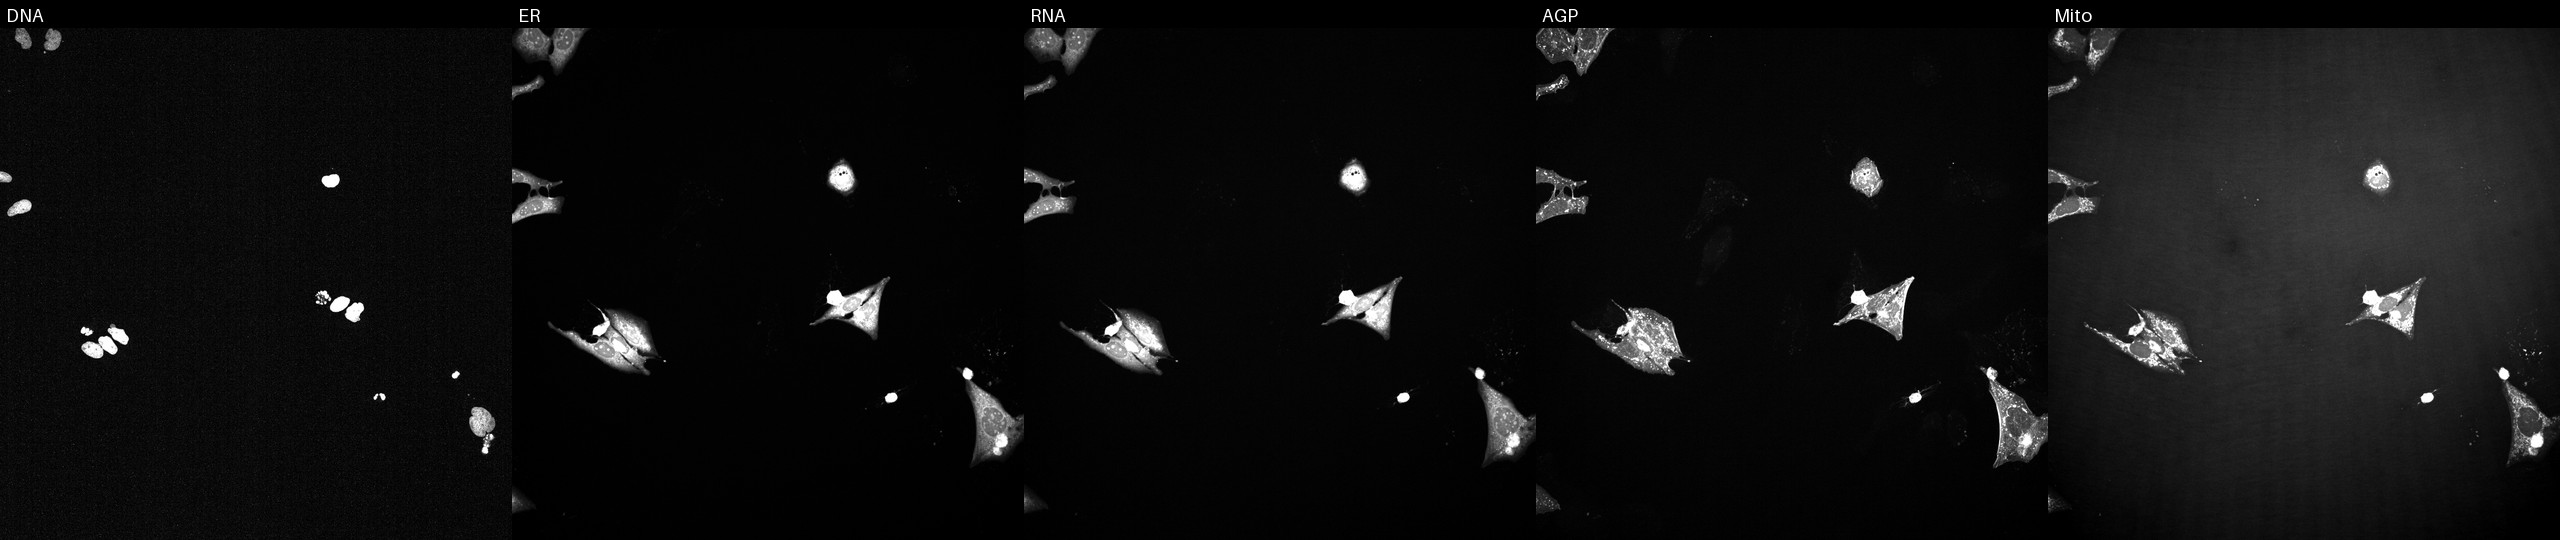
Five-channel Cell Painting image of U2OS cells perturbed with a small-molecule compound. The five panels, left to right, show DNA, ER, RNA, AGP, and Mito. Source 2, plate 1053600674, well C11.